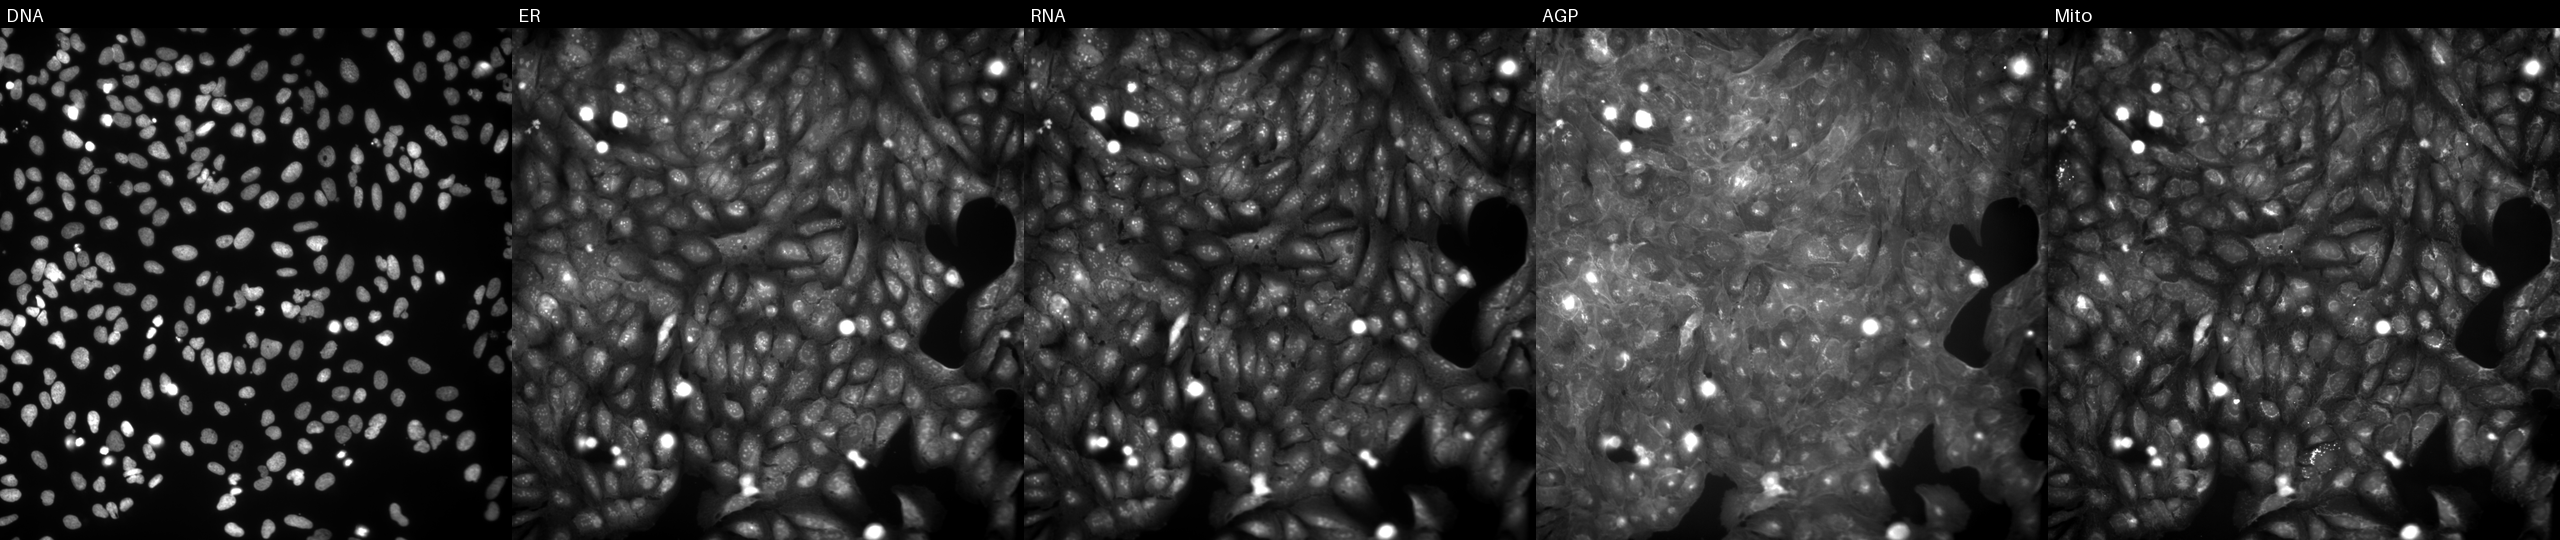
This image strip shows the five Cell Painting channels for a single field of U2OS cells treated with a small-molecule compound. The five panels, left to right, show DNA (nuclei); ER (endoplasmic reticulum); RNA (nucleoli and cytoplasmic RNA); AGP (actin cytoskeleton, Golgi, and plasma membrane); Mito (mitochondria).